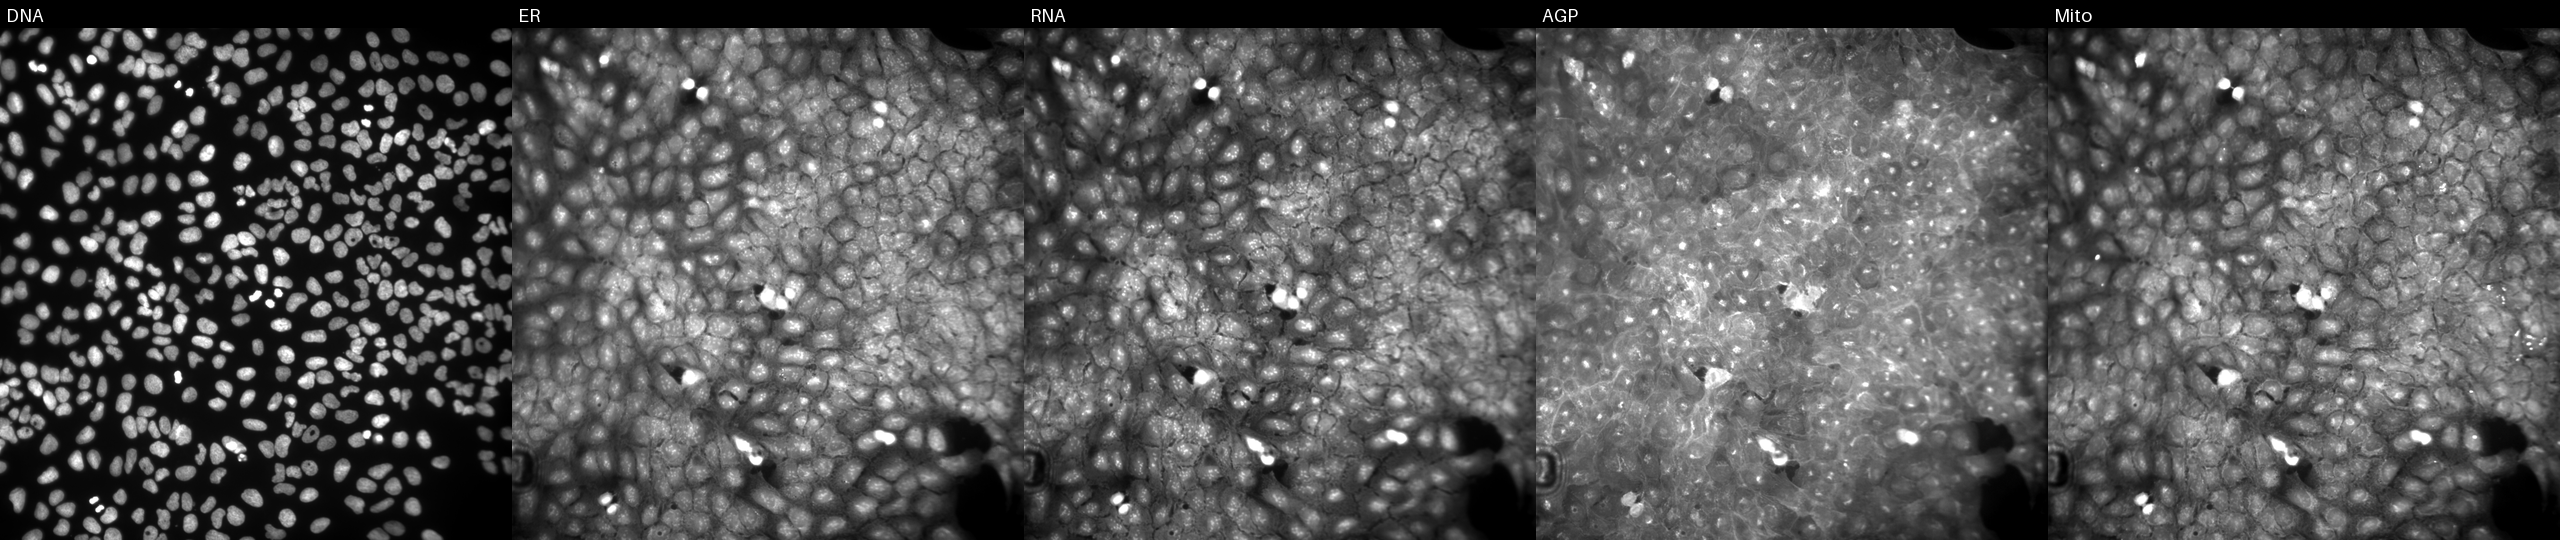
This image strip shows the five Cell Painting channels for a single field of U2OS cells perturbed with a small-molecule compound (InChIKey LAXIFUAMADDSFI-UHFFFAOYSA-N). Channels (left→right): DNA, ER, RNA, AGP, and Mito.